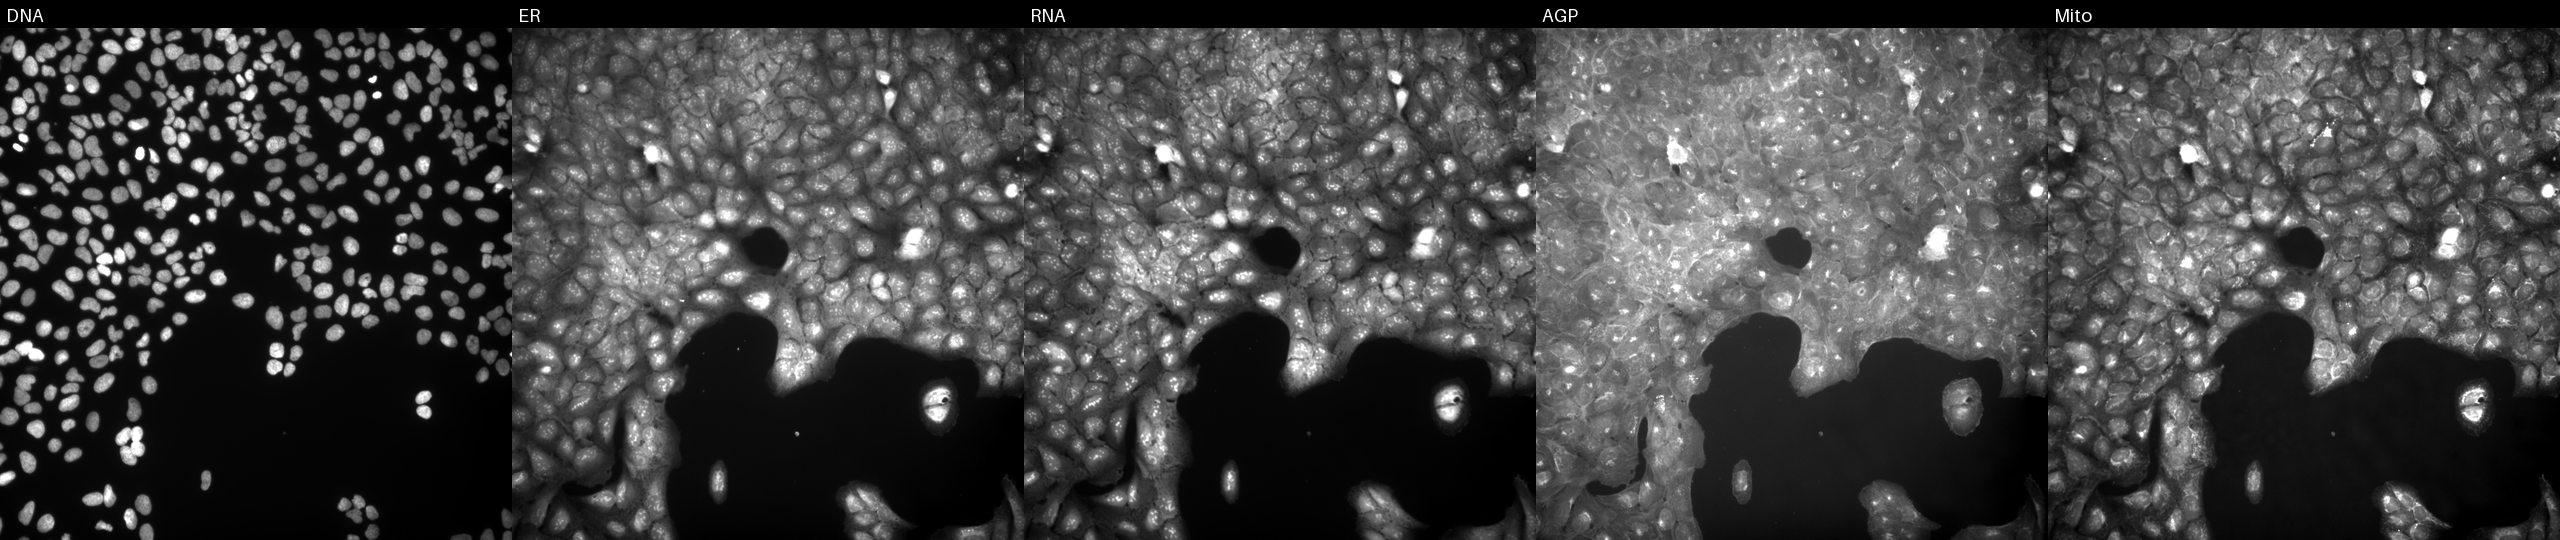
Five-channel Cell Painting image of U2OS cells perturbed with a small-molecule compound (InChIKey CZOOPQHXWIFUPX-UHFFFAOYSA-N). Channels (left→right): Hoechst 33342, concanavalin A, SYTO 14, phalloidin and WGA, MitoTracker. Source 9, plate GR00003381, well M37.